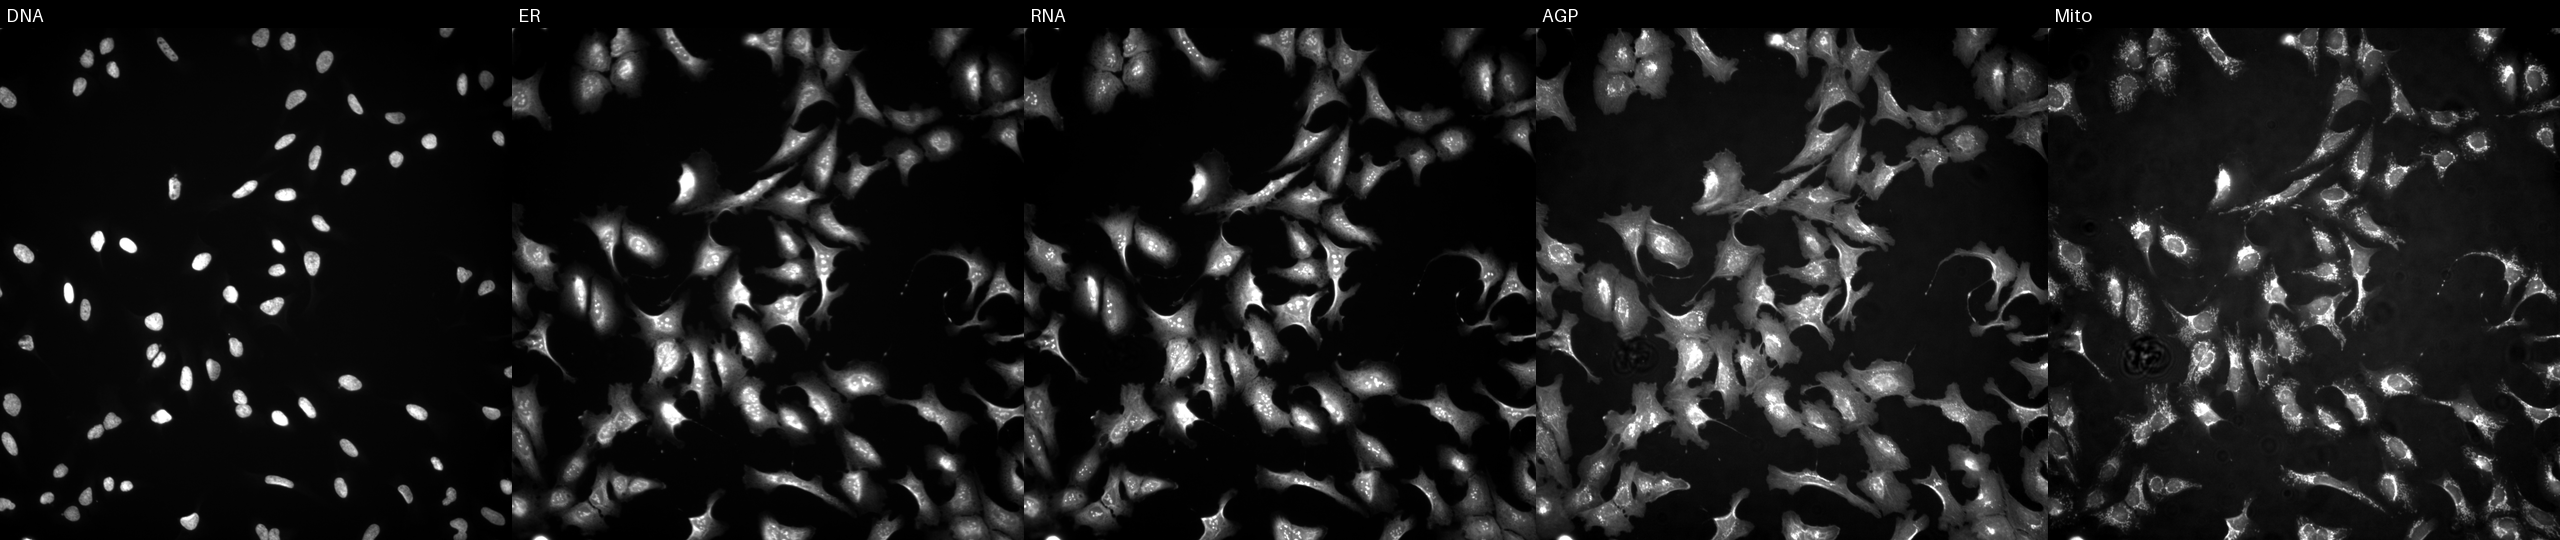
U2OS cells, Cell Painting assay, overexpressing HMGN1 via ORF transduction (JUMP id JCP2022_900705). The five panels, left to right, show Hoechst 33342, concanavalin A, SYTO 14, phalloidin and WGA, MitoTracker. Each panel is percentile-stretched 16-bit fluorescence.